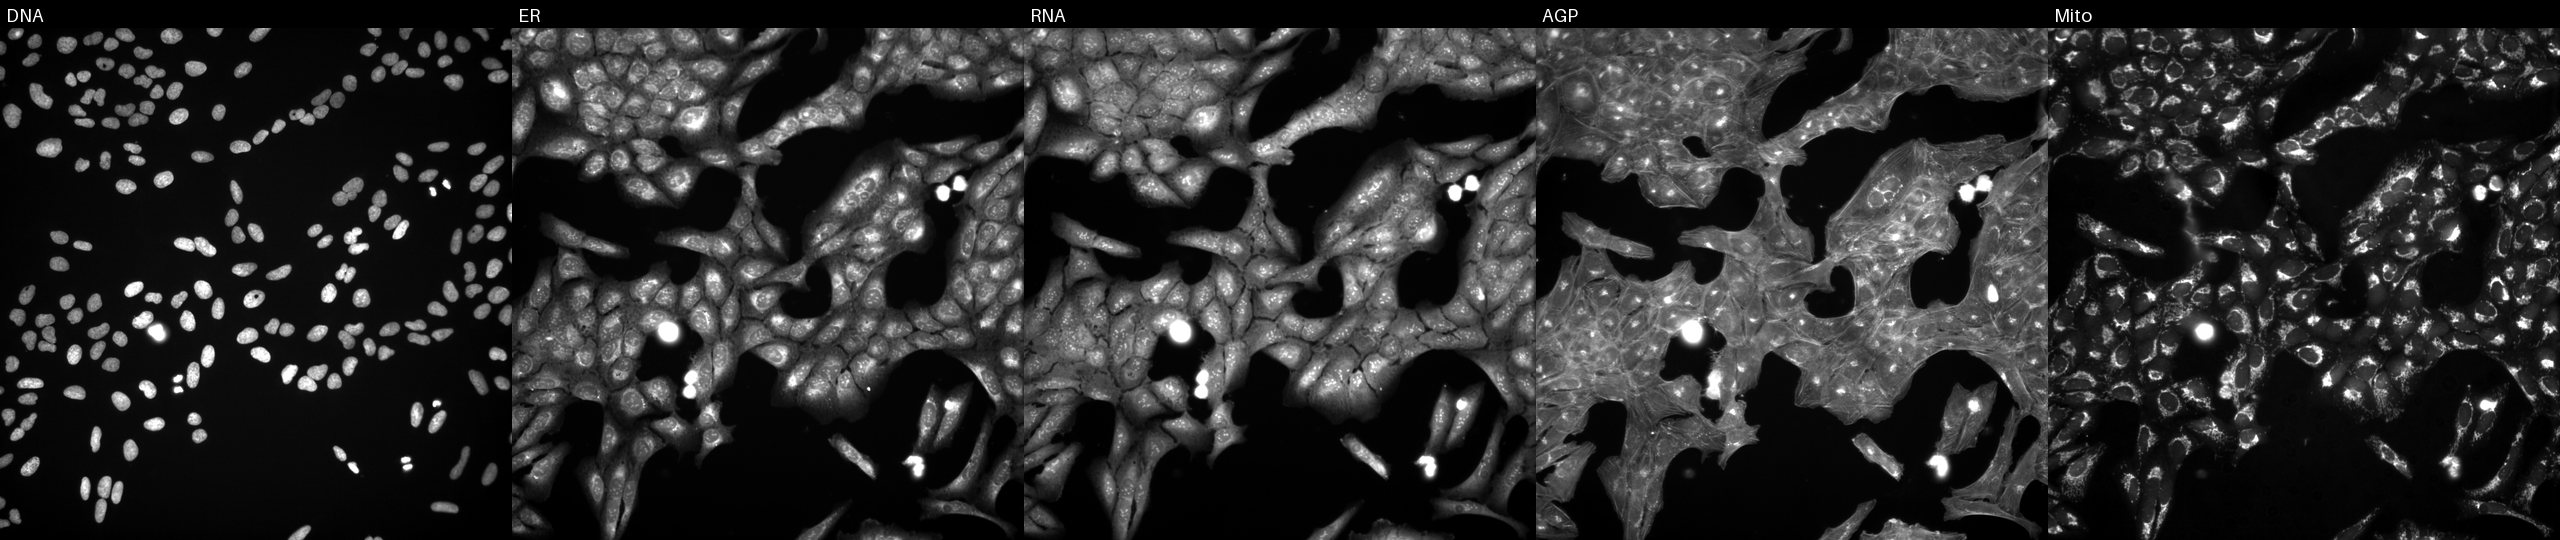
Panels show, left to right, DNA, ER, RNA, AGP, and Mito. U2OS osteosarcoma cells exposed to a small-molecule compound (InChIKey UIEATEWHFDRYRU-UHFFFAOYSA-N). Cell Painting assay, JUMP-CP dataset. Source 3, plate JCPQC053, well G07.